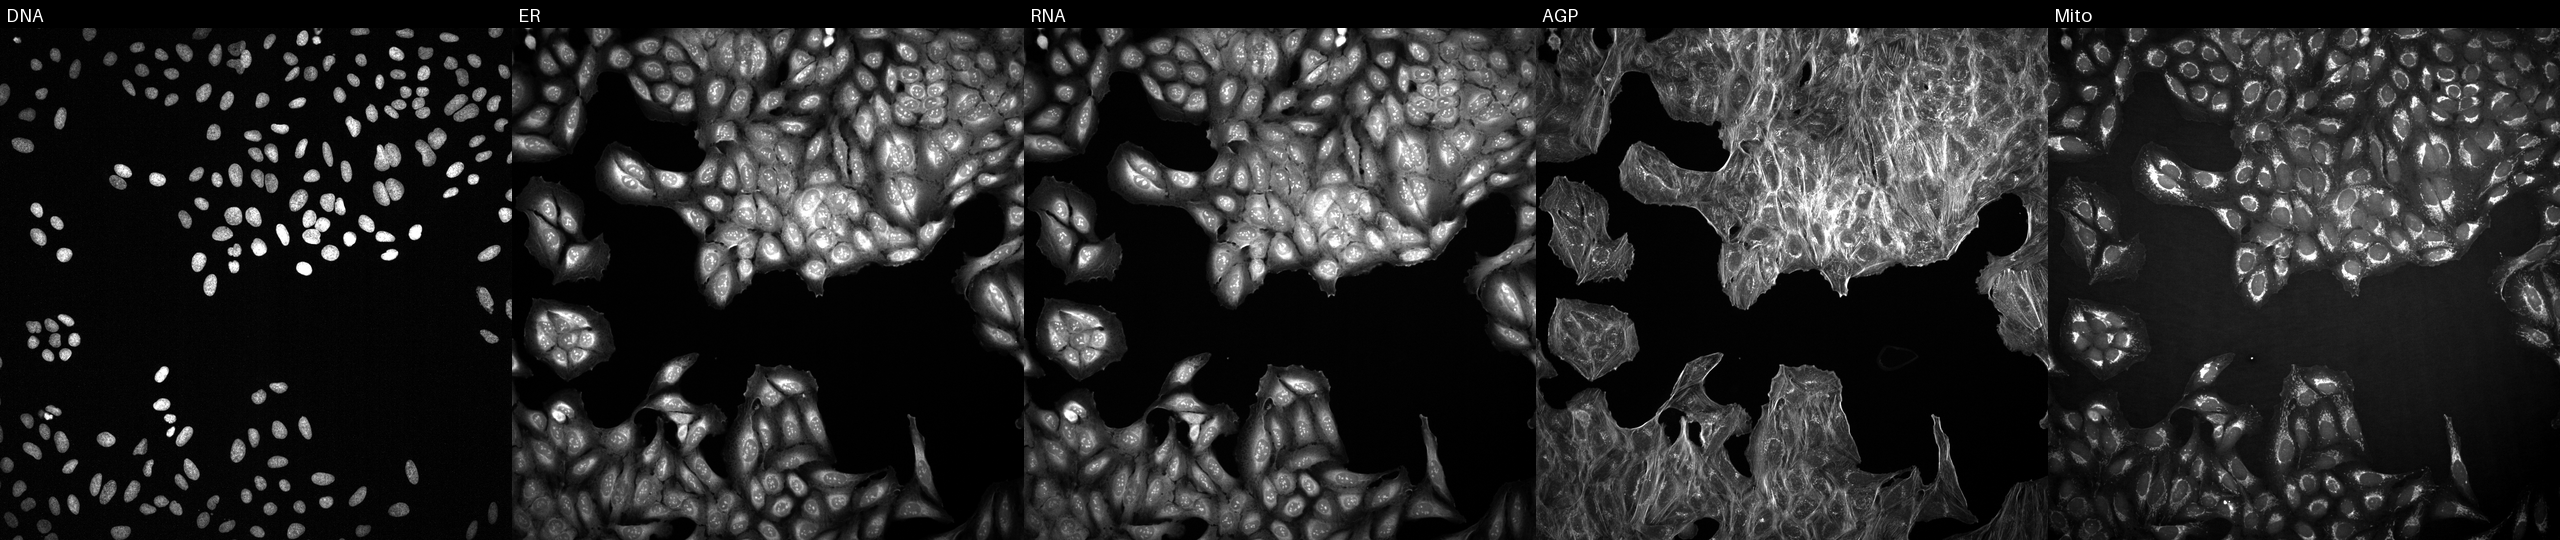
JUMP Cell Painting — COMPOUND plate. U2OS cells perturbed with a small-molecule compound (JUMP id JCP2022_026572). Channels (left→right): DNA, ER, RNA, AGP, and Mito.